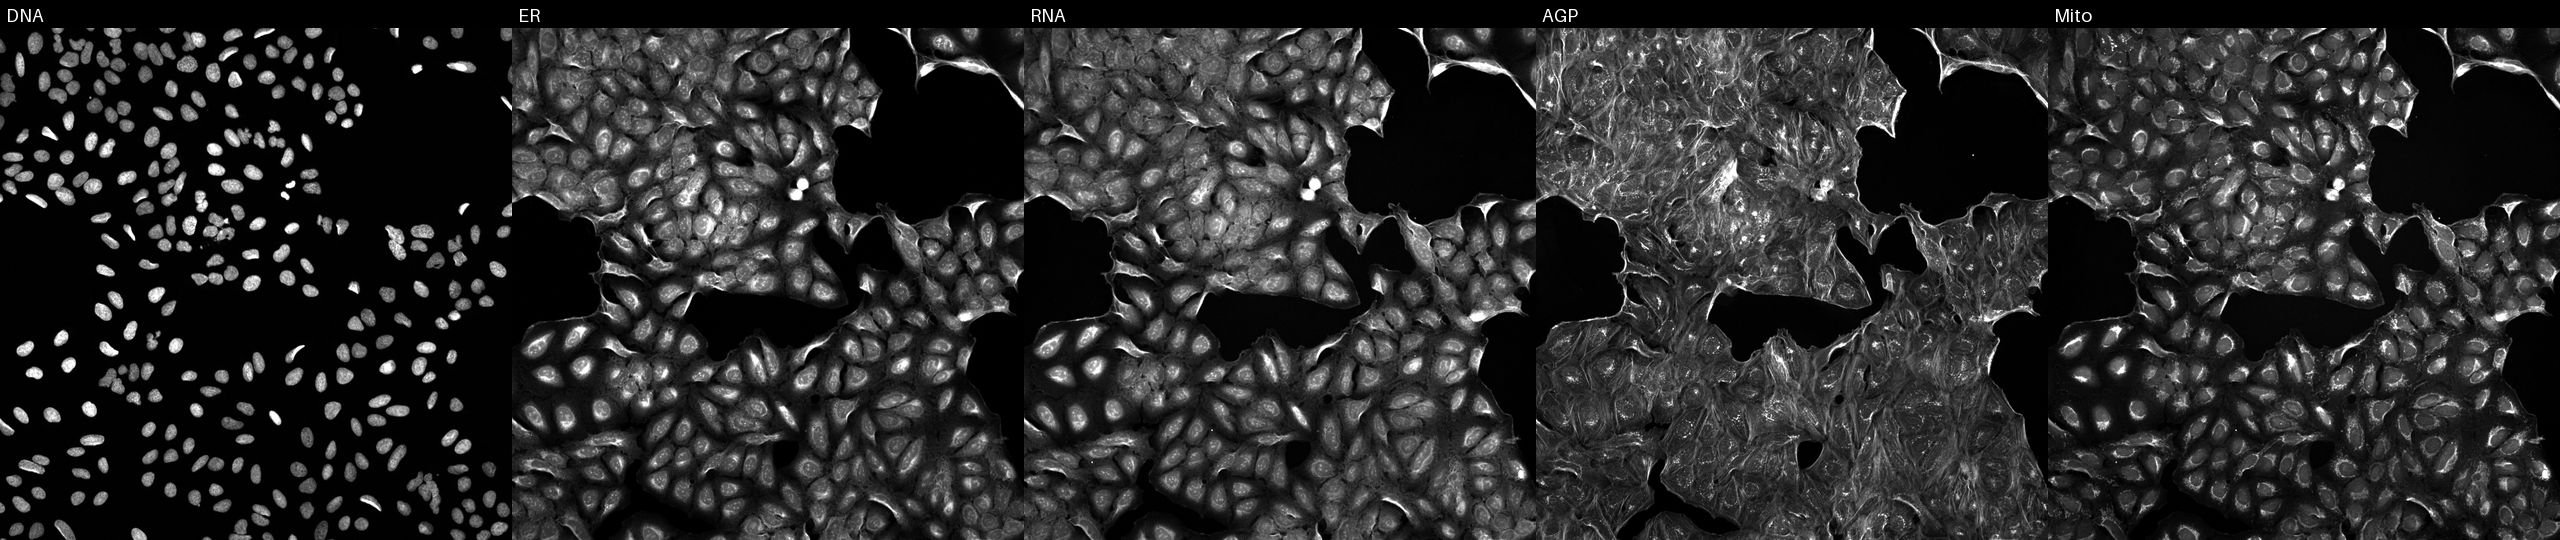
U2OS cells, Cell Painting assay, perturbed with a small-molecule compound (JUMP id JCP2022_064903). The five panels, left to right, show Hoechst 33342, concanavalin A, SYTO 14, phalloidin and WGA, MitoTracker. Each panel is percentile-stretched 16-bit fluorescence. Source 5, plate ACPJUM012, well M02.